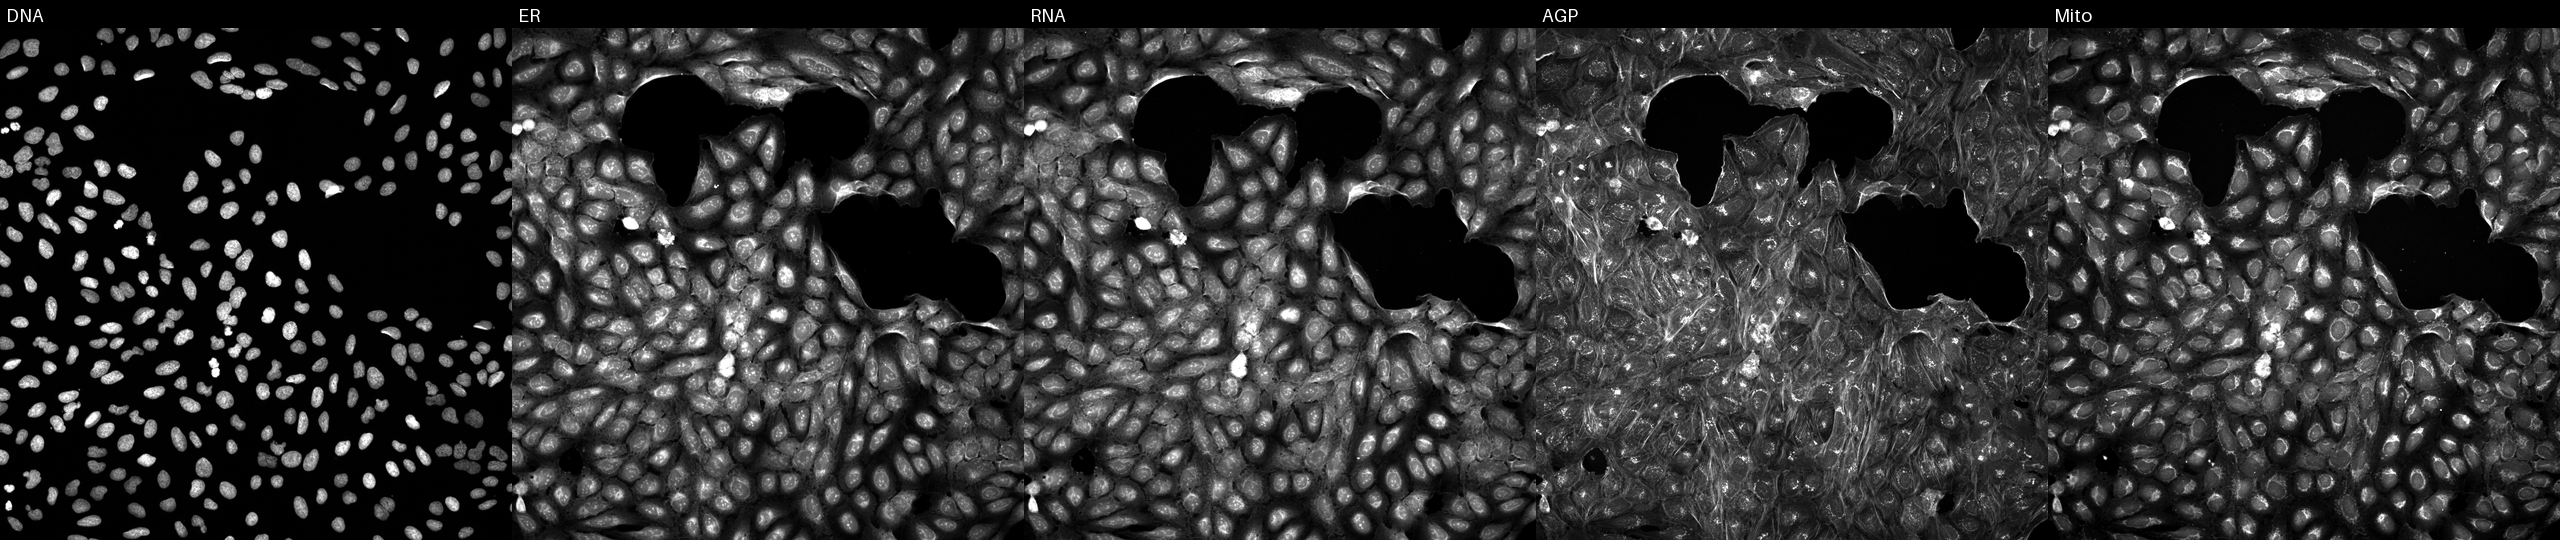
U2OS cells, Cell Painting assay, exposed to a small-molecule compound (InChIKey RKPMVCORLJITEW-UHFFFAOYSA-N) [SMILES: O=C(c1cccc(S(=O)(=O)Nc2cccc(Cl)c2)c1)N1CCOC2(CCOC2)C1]. The five panels, left to right, show DNA, ER, RNA, AGP, and Mito. Each panel is percentile-stretched 16-bit fluorescence.